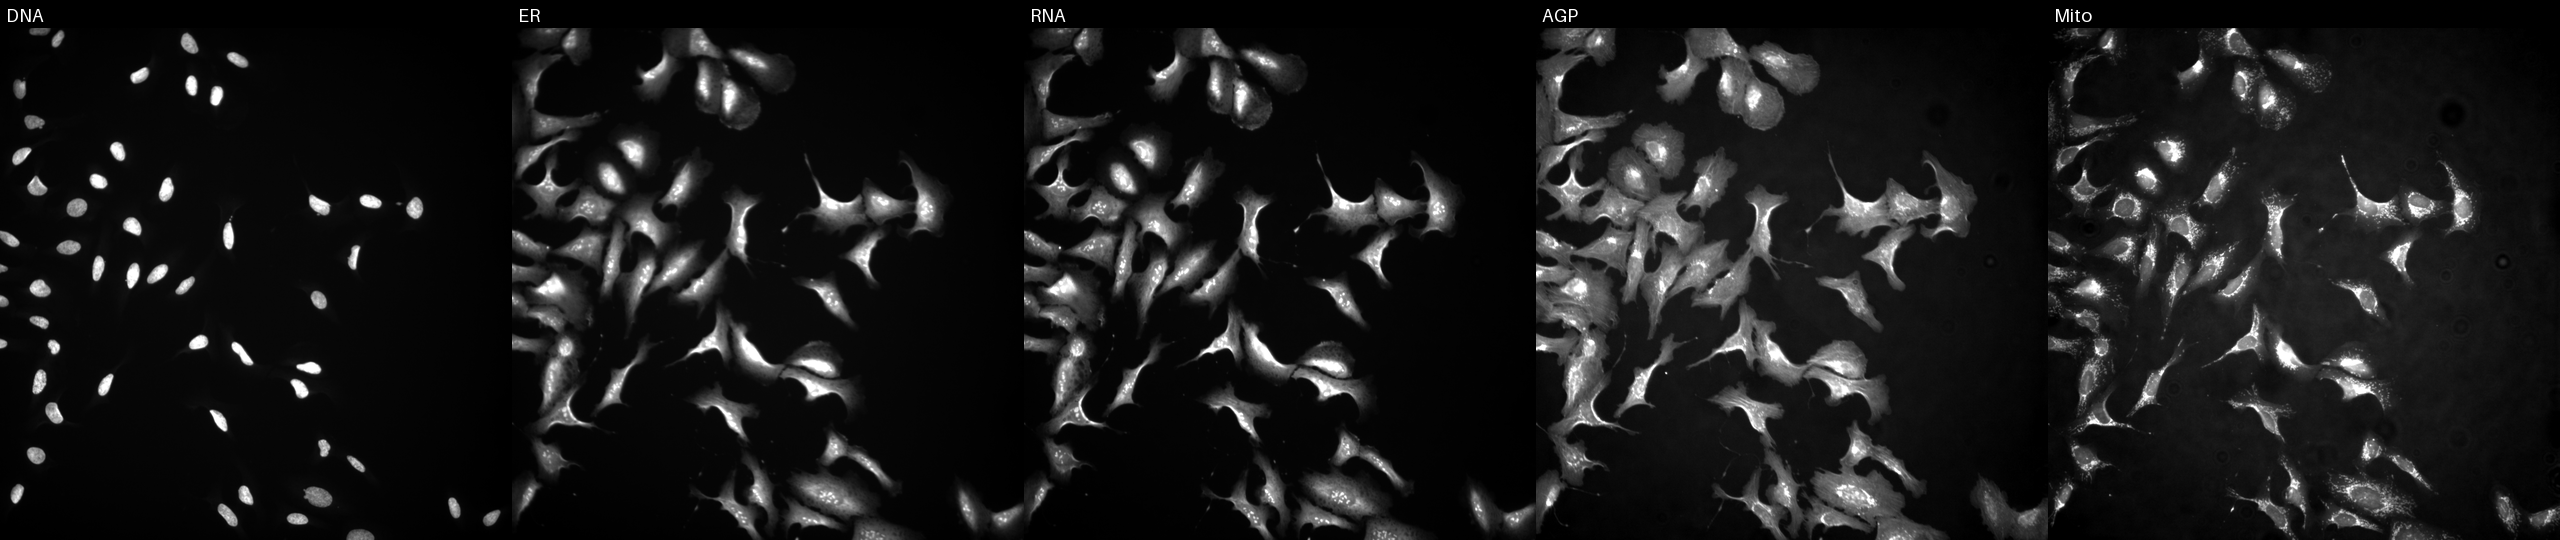
U2OS cells, Cell Painting assay, overexpressing SIN3A via ORF transduction (JUMP id JCP2022_910993). The five panels, left to right, show DNA, ER, RNA, AGP, and Mito. Each panel is percentile-stretched 16-bit fluorescence. Source 4, plate BR00117035, well H06.